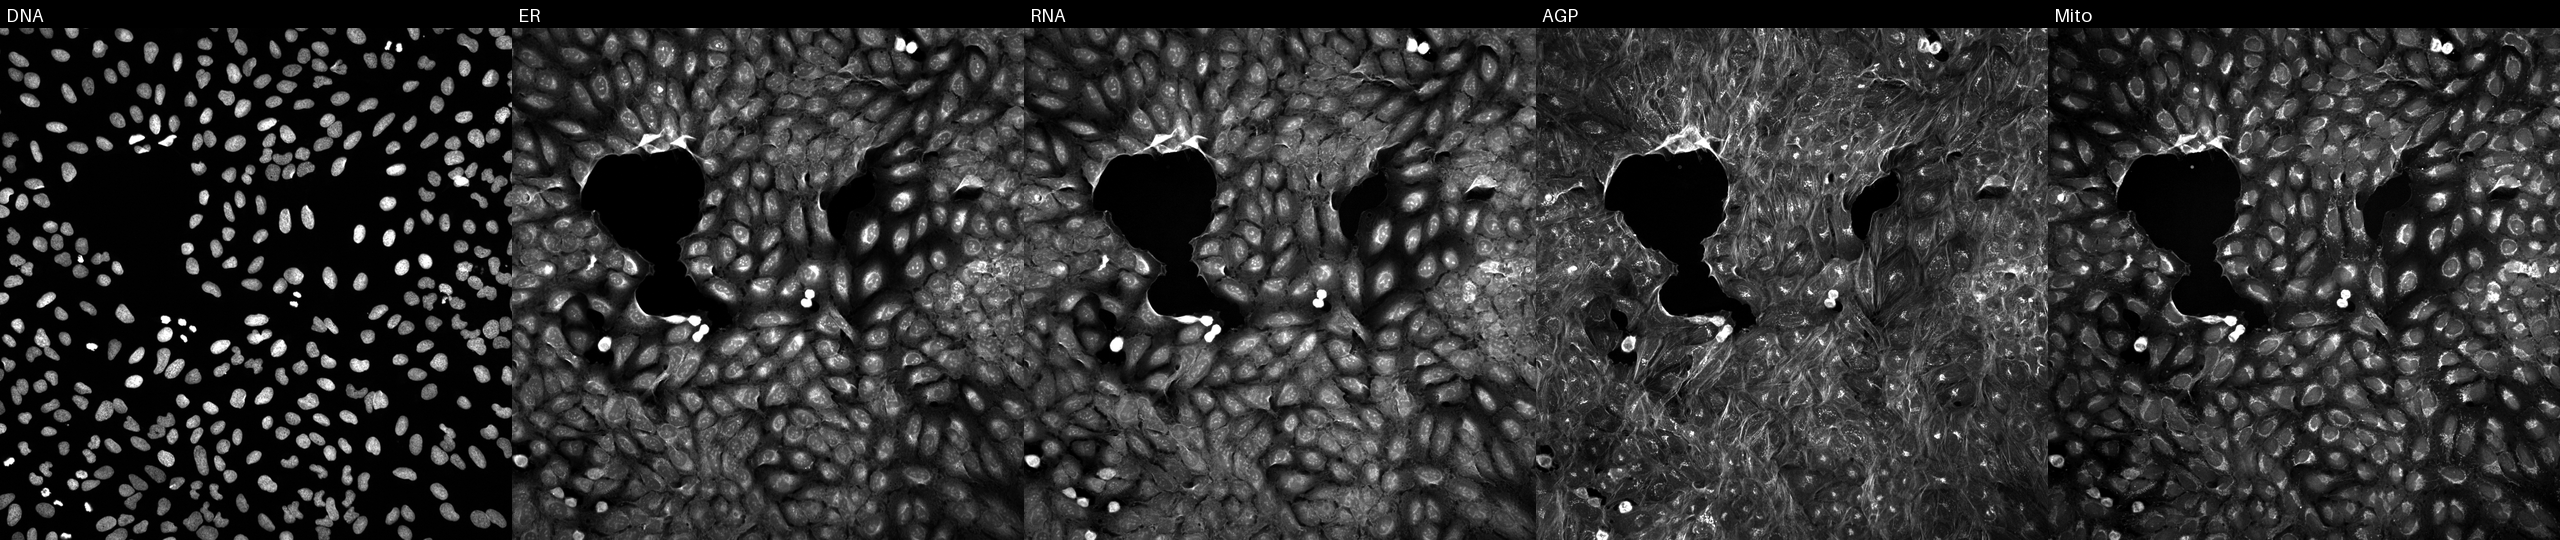
This image strip shows the five Cell Painting channels for a single field of U2OS cells exposed to a small-molecule compound (InChIKey DTGLZDAWLRGWQN-UHFFFAOYSA-N) [SMILES: CC(=O)Oc1cc2c(s1)CCN(C(C(=O)C1CC1)c1ccccc1F)C2] (JUMP id JCP2022_018074). The five panels, left to right, show Hoechst 33342, concanavalin A, SYTO 14, phalloidin and WGA, MitoTracker. Source 5, plate ACPJUM051, well O07.